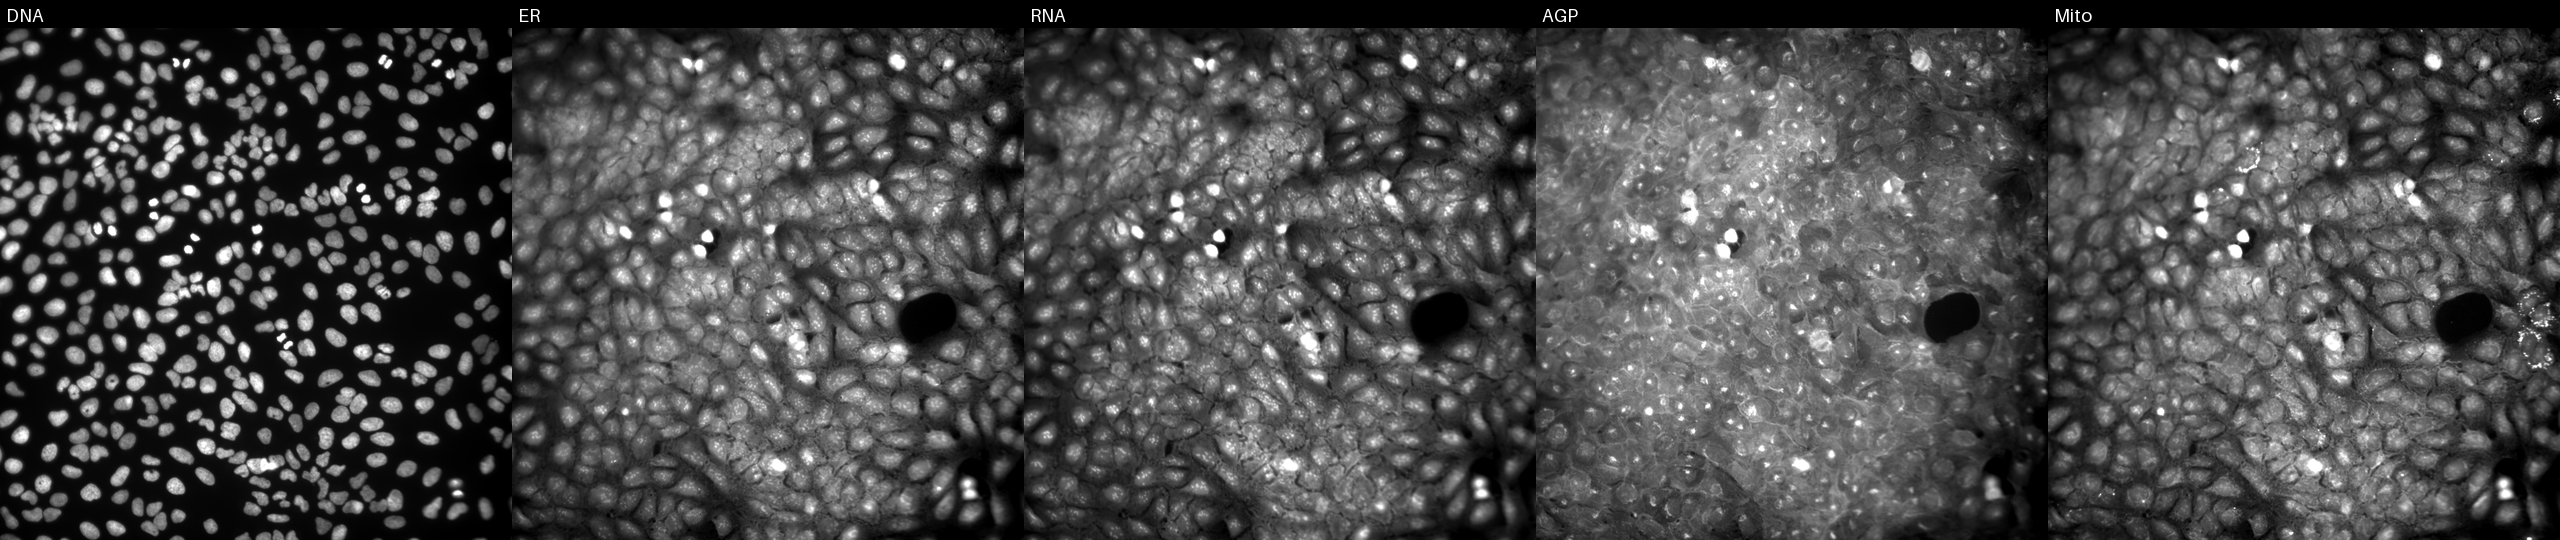
This image strip shows the five Cell Painting channels for a single field of U2OS cells treated with a small-molecule compound (InChIKey JAOLDHYWJNAAAH-UHFFFAOYSA-N). Channels (left→right): Hoechst 33342, concanavalin A, SYTO 14, phalloidin and WGA, MitoTracker.